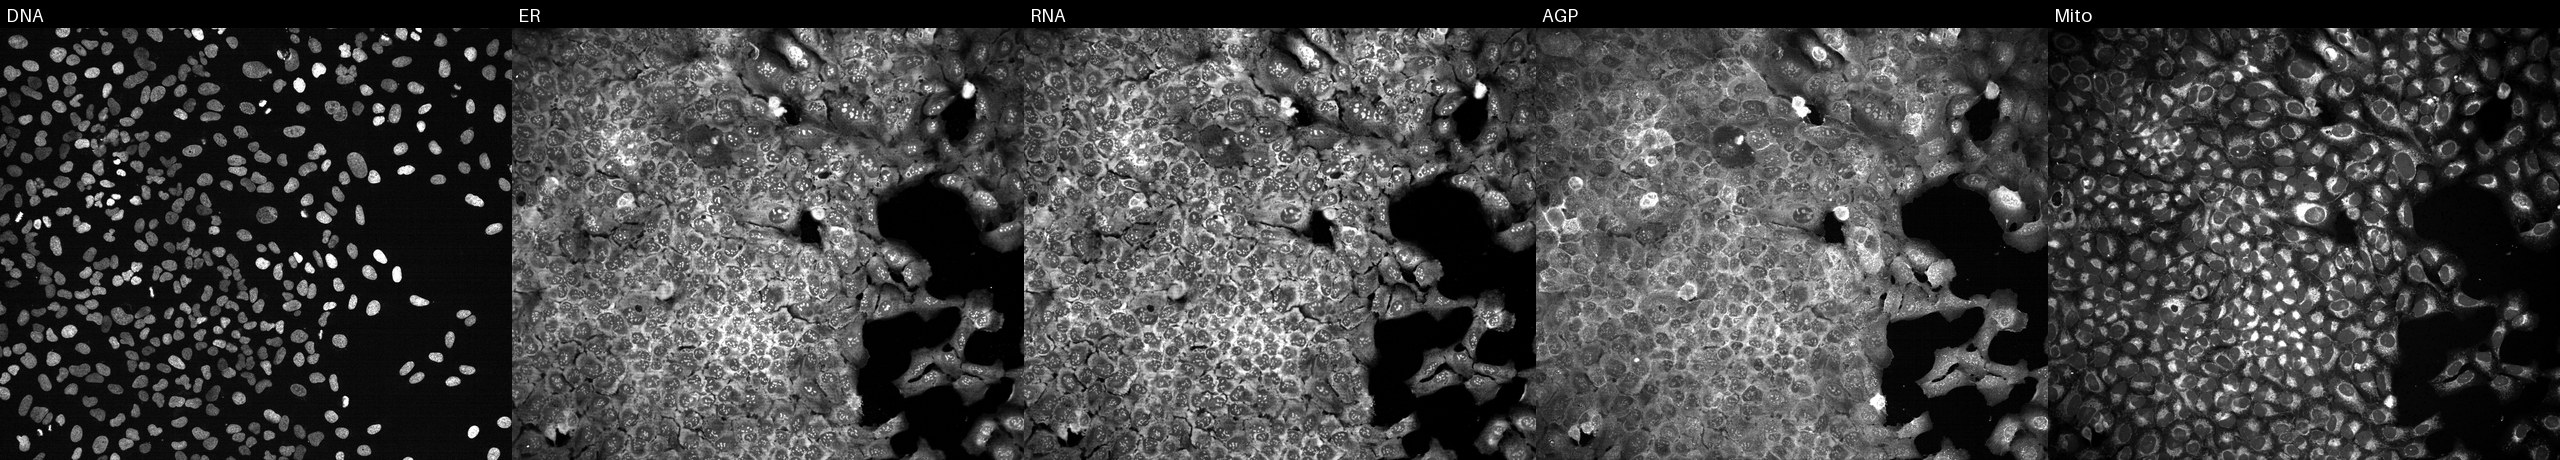
This image strip shows the five Cell Painting channels for a single field of U2OS cells with CDS2 knocked out by CRISPR (JUMP id JCP2022_801226). From left to right: DNA, ER, RNA, AGP, and Mito.